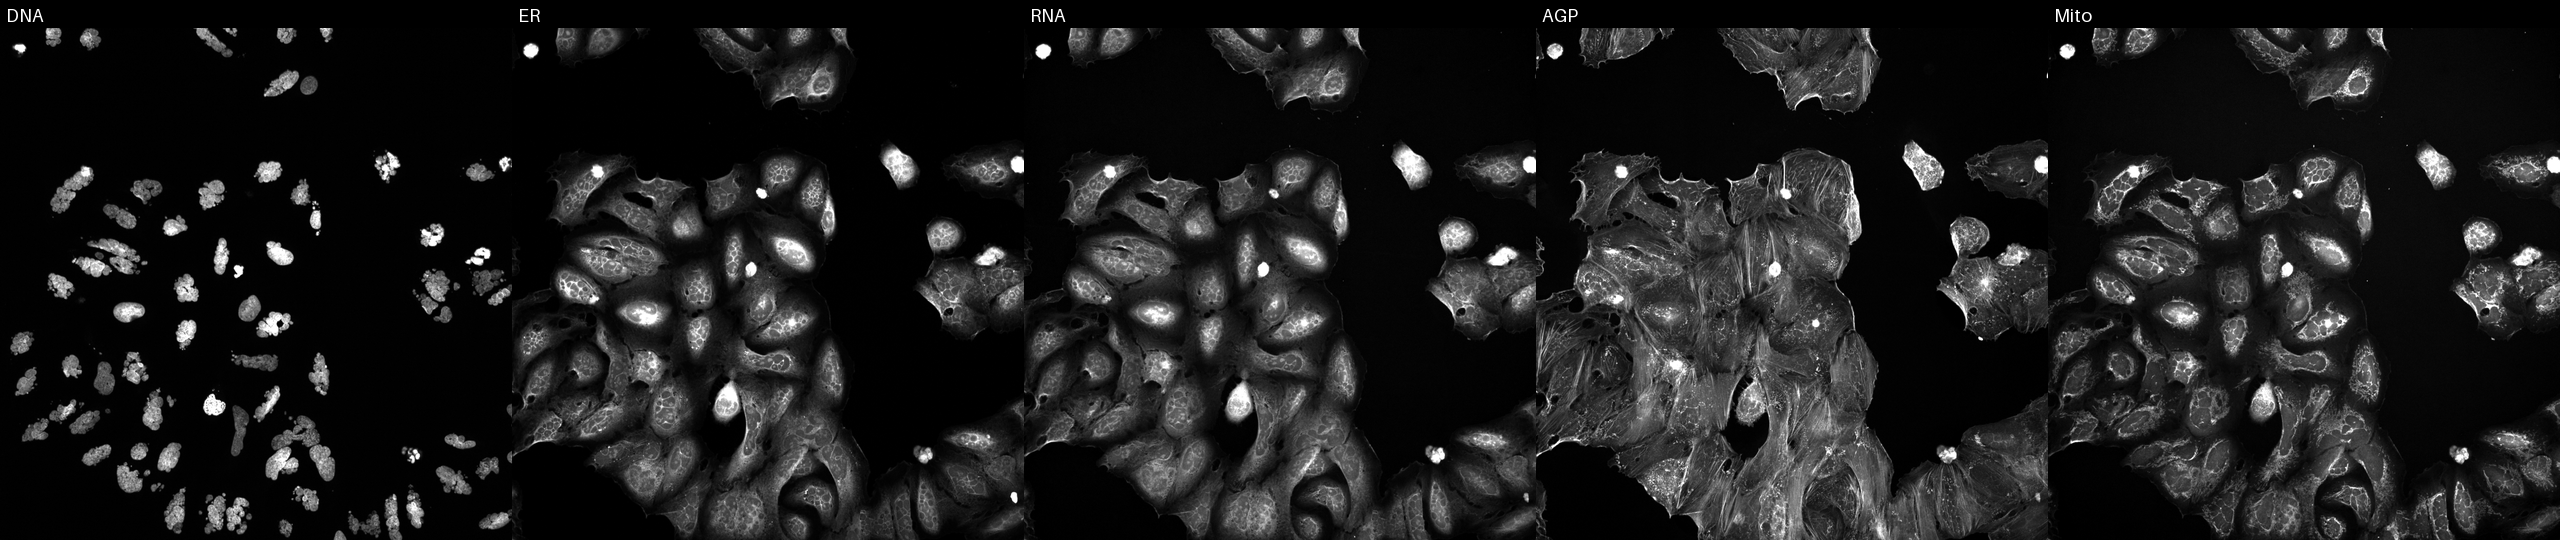
JUMP Cell Painting — TARGET2 plate. U2OS cells perturbed with a small-molecule compound (InChIKey QXRSDHAAWVKZLJ-UHFFFAOYSA-N). The five panels, left to right, show DNA (nuclei); ER (endoplasmic reticulum); RNA (nucleoli and cytoplasmic RNA); AGP (actin cytoskeleton, Golgi, and plasma membrane); Mito (mitochondria). Source 5, plate ACPJUM012, well D10.